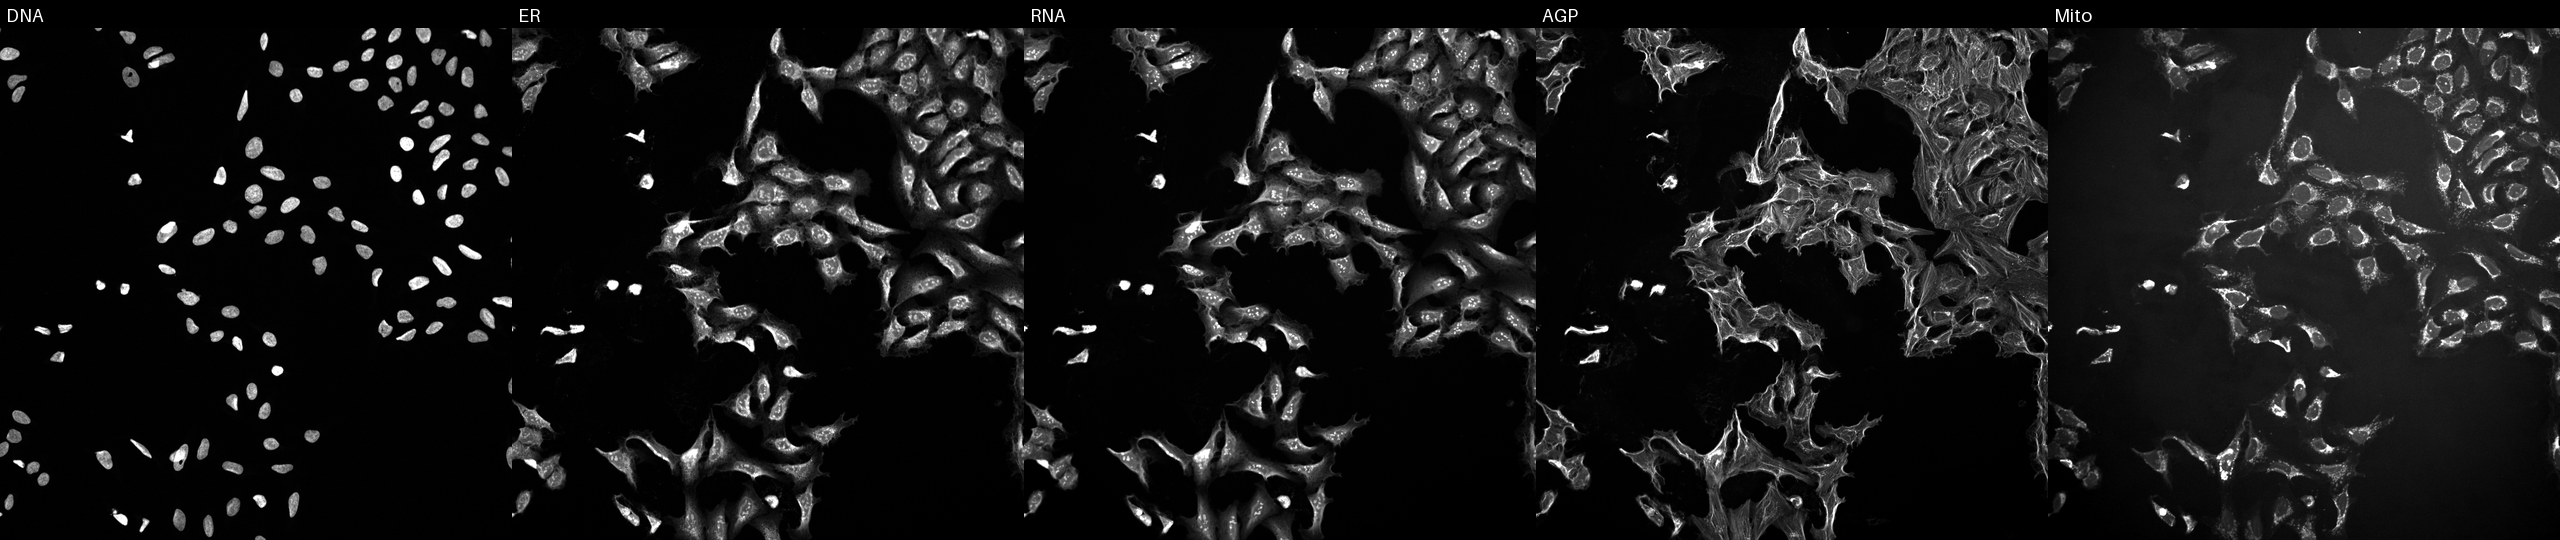
Five-channel Cell Painting image of U2OS cells treated with a small-molecule compound (InChIKey NMKJFZCBCIUYHI-UHFFFAOYSA-N). Channels (left→right): DNA (nuclei); ER (endoplasmic reticulum); RNA (nucleoli and cytoplasmic RNA); AGP (actin cytoskeleton, Golgi, and plasma membrane); Mito (mitochondria).